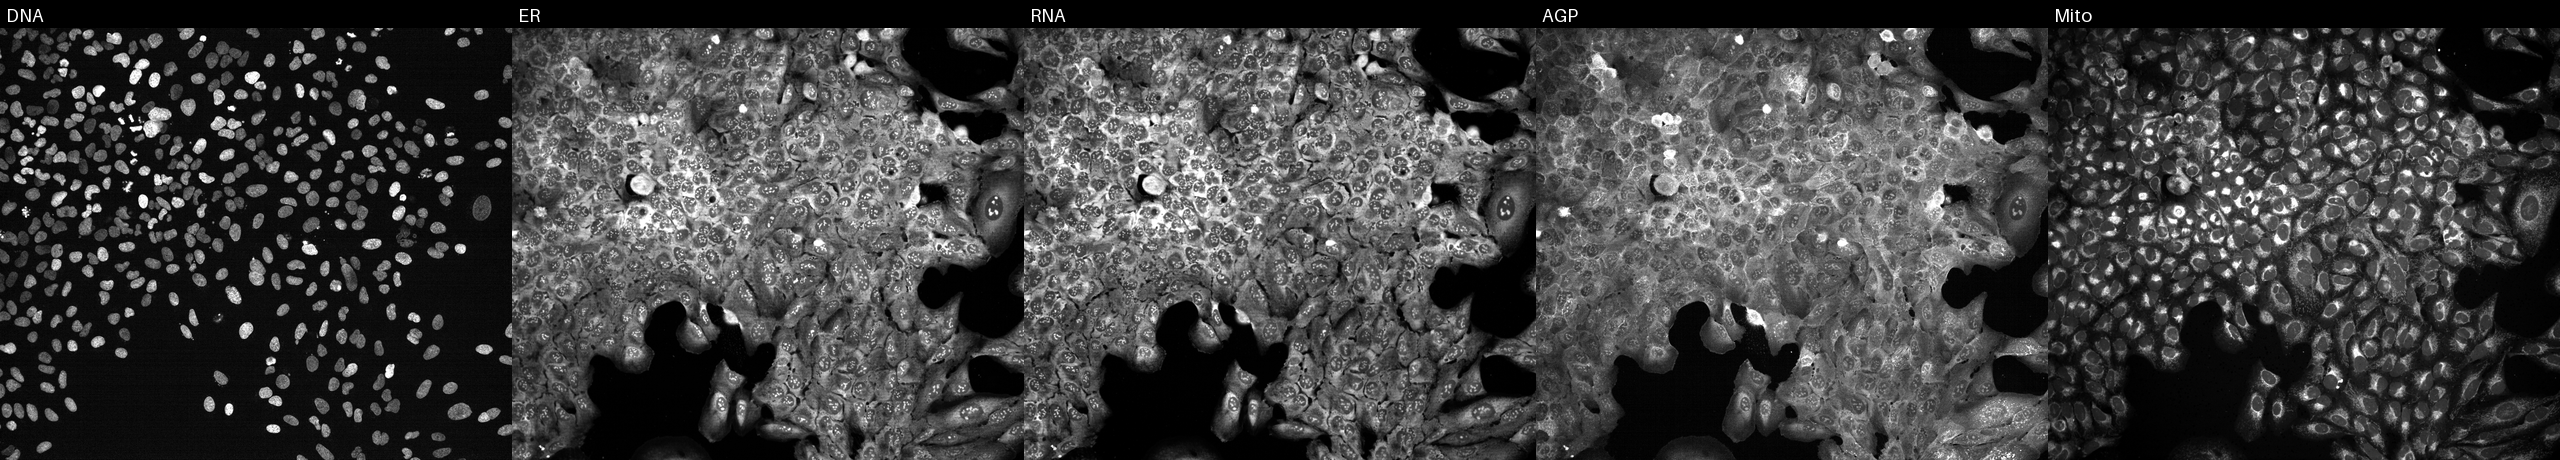
The five panels, left to right, show DNA, ER, RNA, AGP, and Mito. U2OS osteosarcoma cells CRISPR-edited to disrupt UPP2 (JUMP id JCP2022_807553). Cell Painting assay, JUMP-CP dataset.